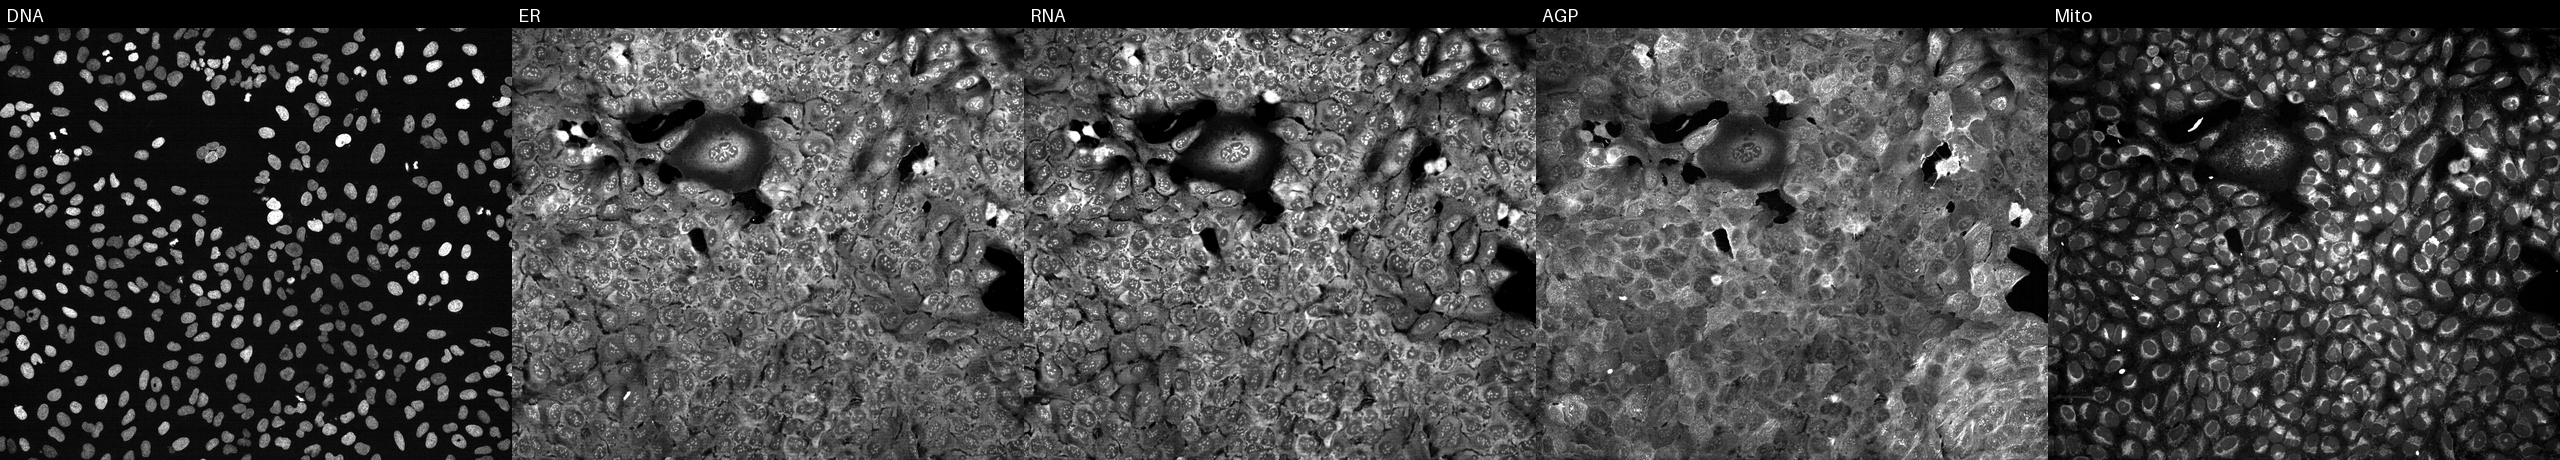
Five-channel Cell Painting image of U2OS cells following CRISPR knockout of NANS (JUMP id JCP2022_804431). Panels show, left to right, Hoechst 33342, concanavalin A, SYTO 14, phalloidin and WGA, MitoTracker.